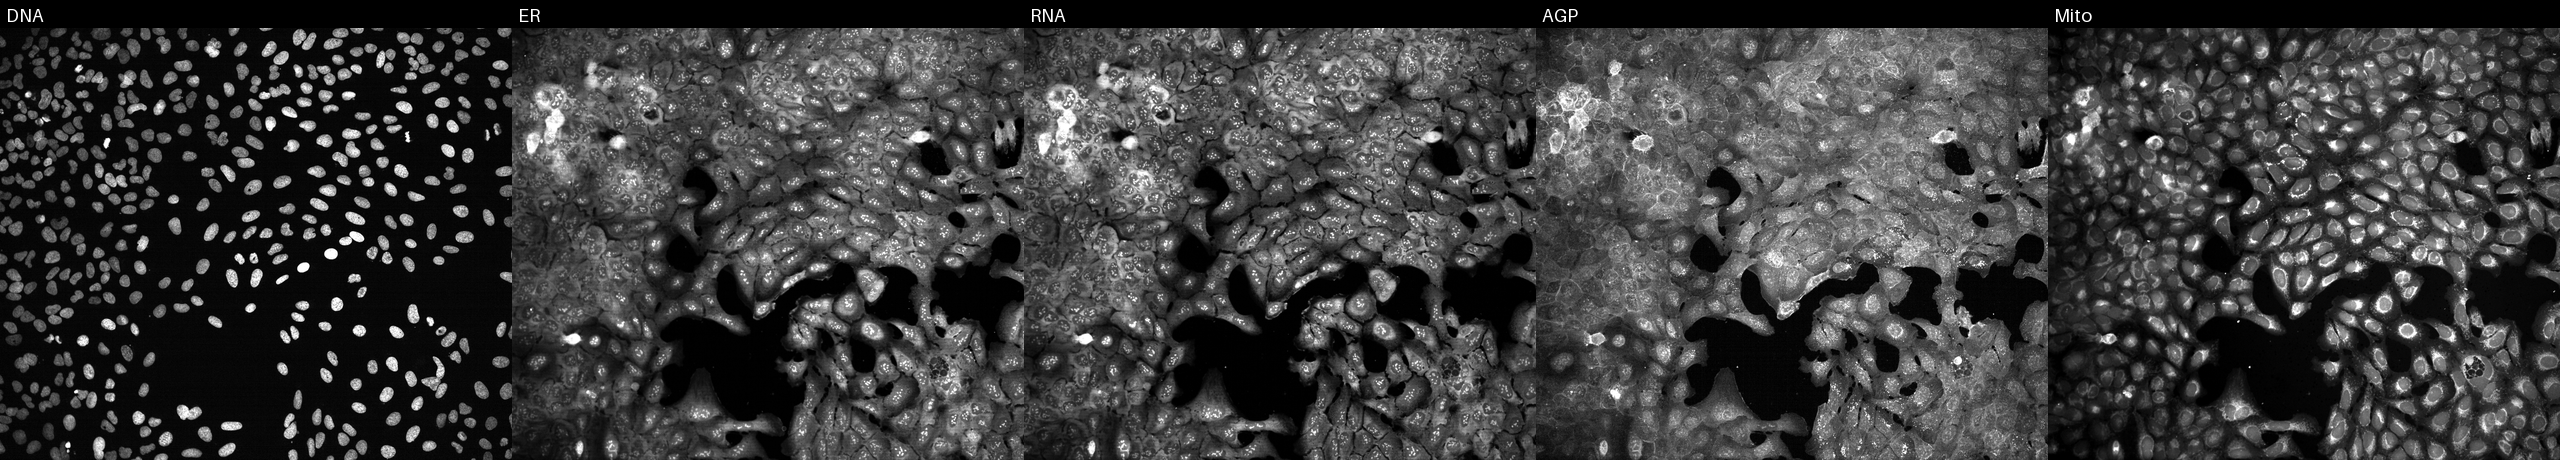
Five-channel Cell Painting image of U2OS cells with a non-targeting CRISPR guide (negative control) (JUMP id JCP2022_800002). From left to right: DNA (nuclei); ER (endoplasmic reticulum); RNA (nucleoli and cytoplasmic RNA); AGP (actin cytoskeleton, Golgi, and plasma membrane); Mito (mitochondria).